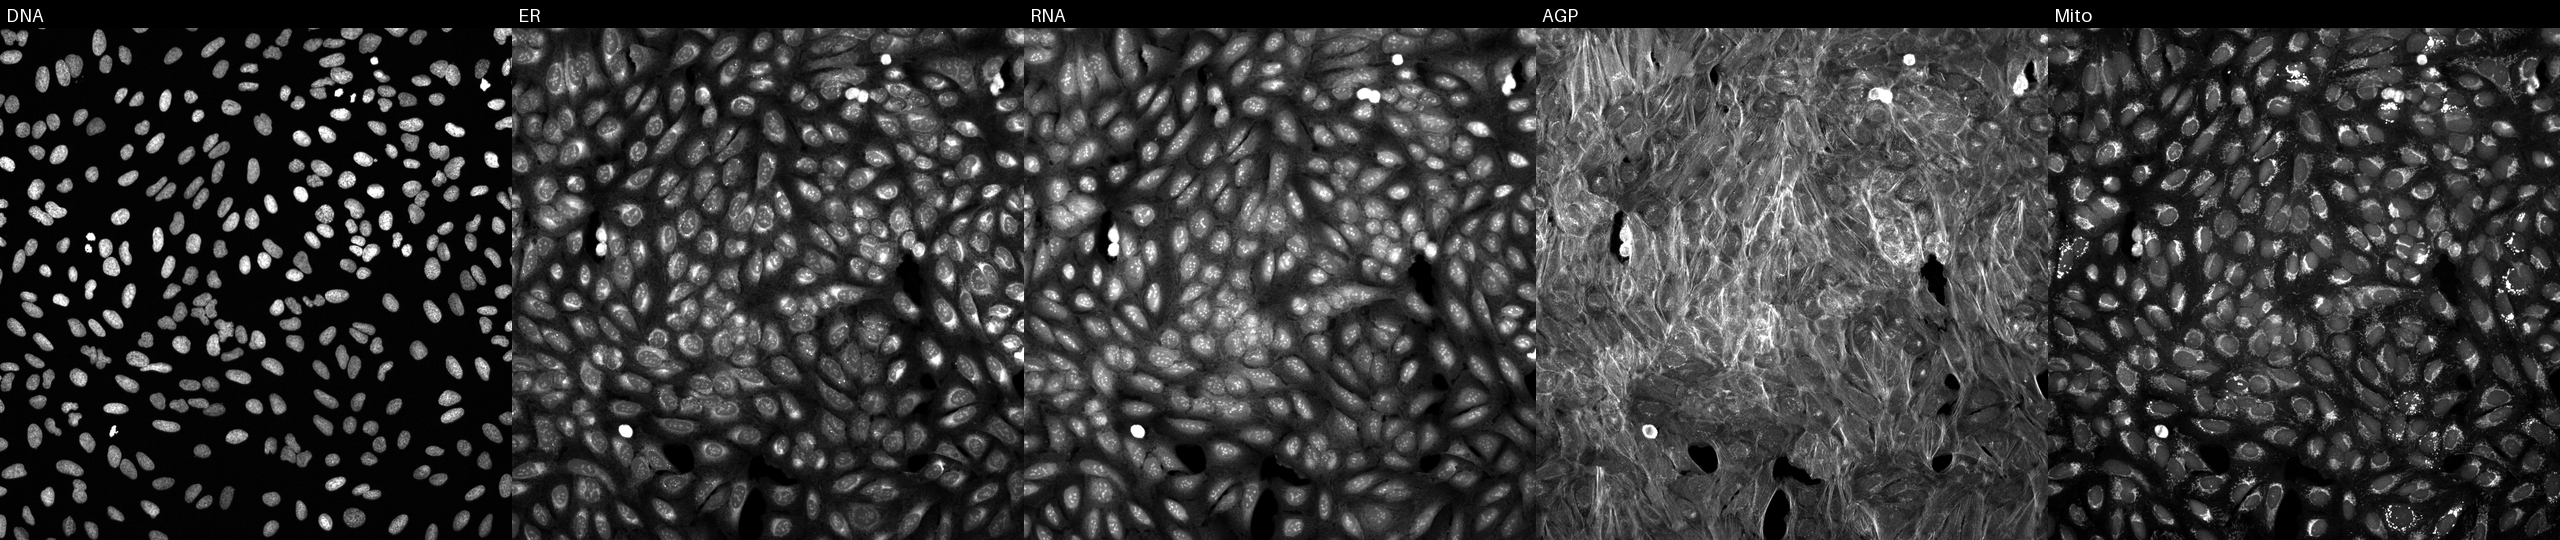
Channels (left→right): DNA (nuclei); ER (endoplasmic reticulum); RNA (nucleoli and cytoplasmic RNA); AGP (actin cytoskeleton, Golgi, and plasma membrane); Mito (mitochondria). U2OS osteosarcoma cells exposed to DMSO alone as a negative control (JUMP id JCP2022_033924). Cell Painting assay, JUMP-CP dataset. Source 6, plate 110000293083, well P23.